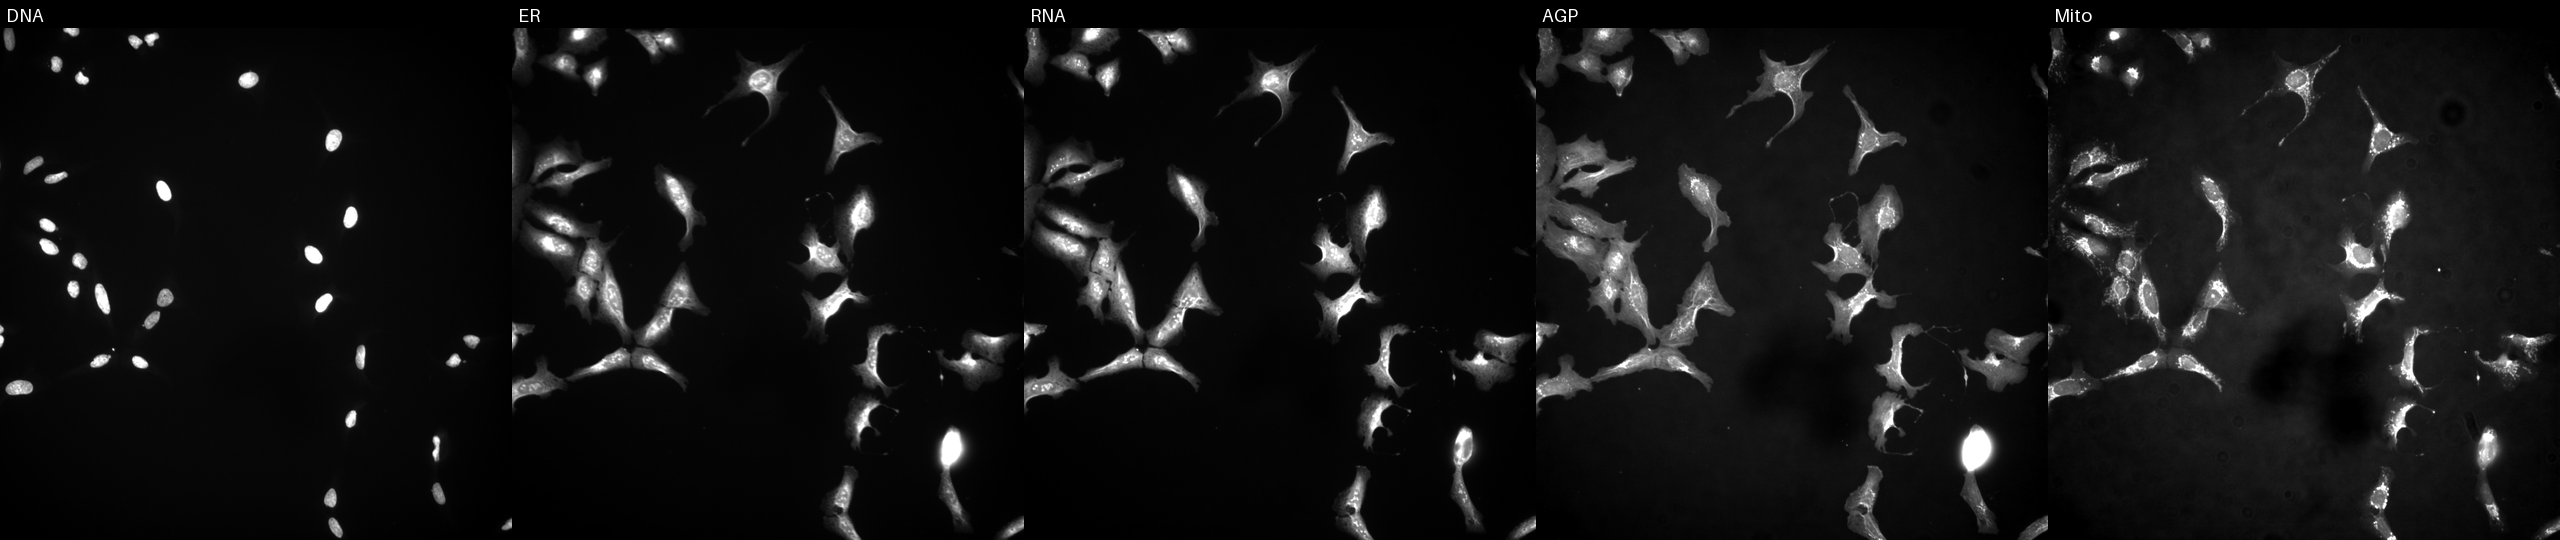
Five-channel Cell Painting image of U2OS cells transduced with an ORF construct for PNMA6A (JUMP id JCP2022_904172). The five panels, left to right, show Hoechst 33342, concanavalin A, SYTO 14, phalloidin and WGA, MitoTracker. Source 4, plate BR00124790, well J11.